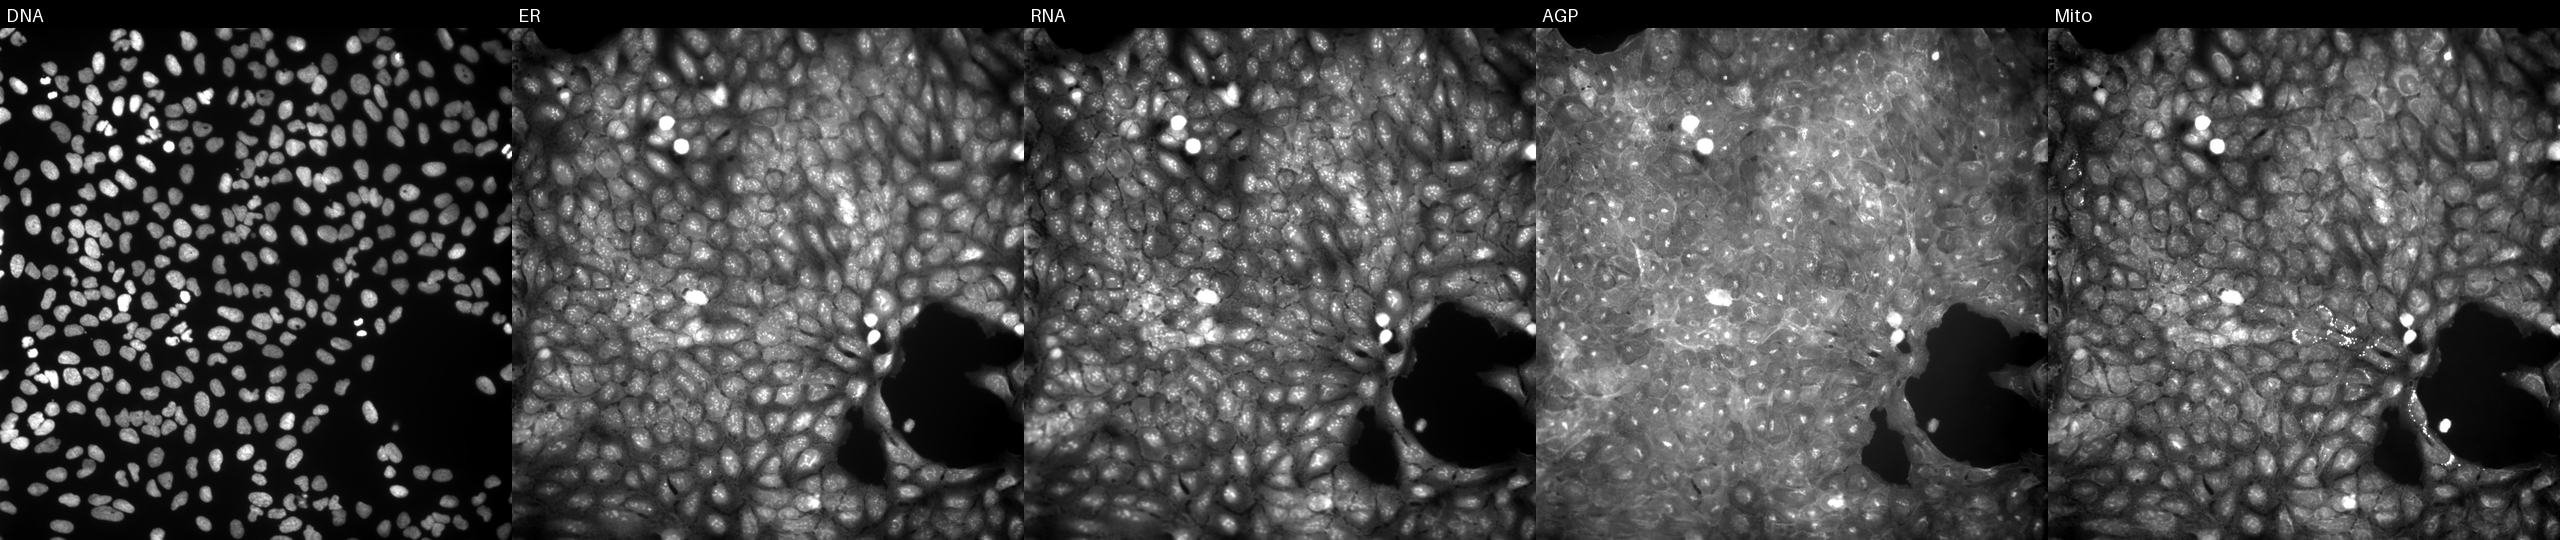
U2OS cells, Cell Painting assay, exposed to a small-molecule compound (InChIKey CACULLLIGGIVGK-UHFFFAOYSA-N). From left to right: Hoechst 33342, concanavalin A, SYTO 14, phalloidin and WGA, MitoTracker. Each panel is percentile-stretched 16-bit fluorescence.